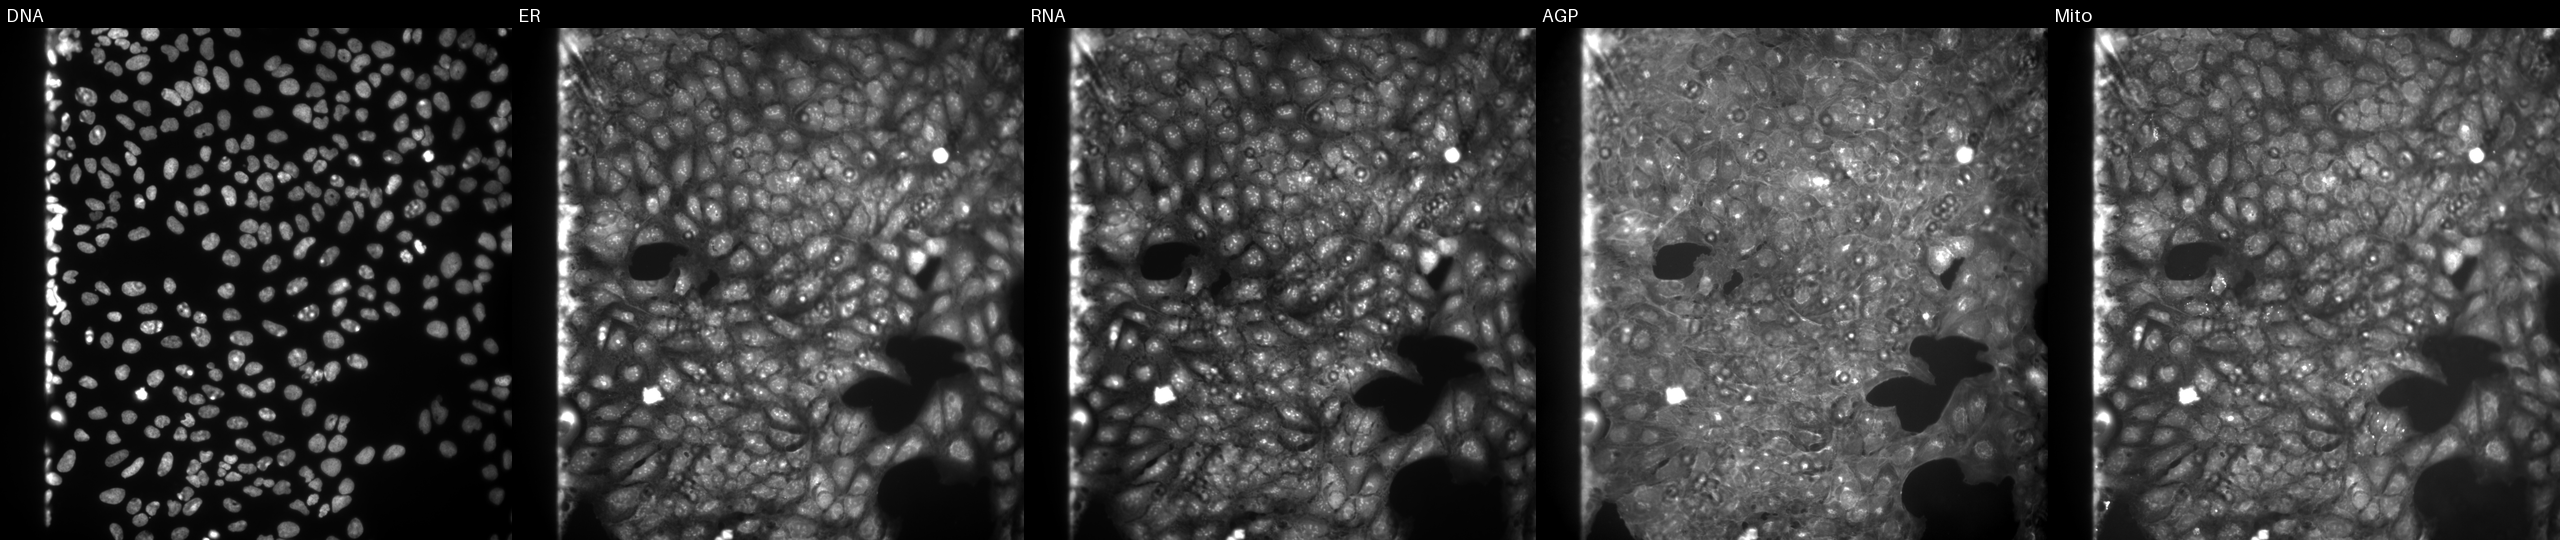
This image strip shows the five Cell Painting channels for a single field of U2OS cells treated with DMSO vehicle only (negative control) (JUMP id JCP2022_033924). The five panels, left to right, show Hoechst 33342, concanavalin A, SYTO 14, phalloidin and WGA, MitoTracker.